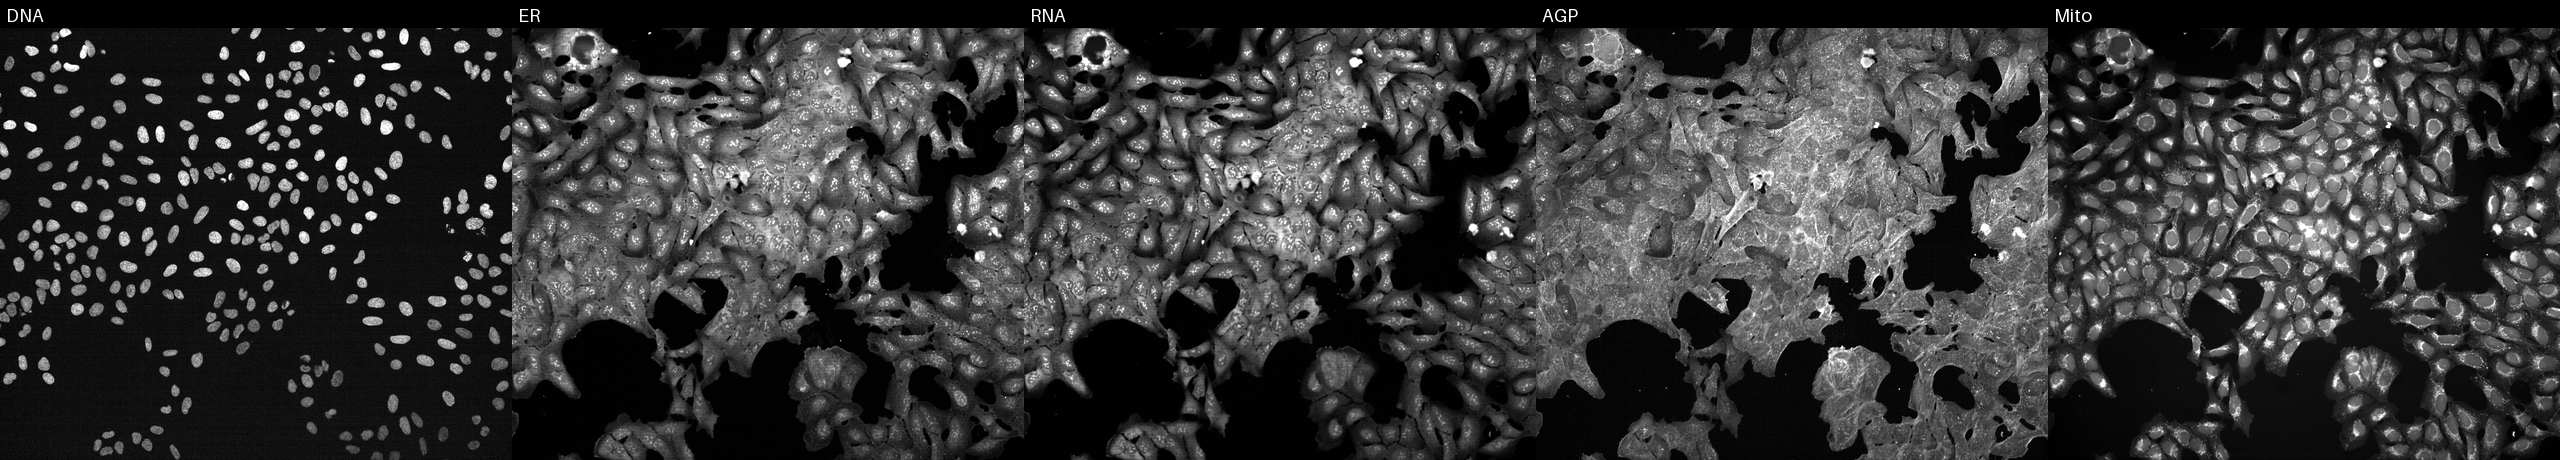
U2OS cells, Cell Painting assay, exposed to a small-molecule compound (InChIKey KSCFJBIXMNOVSH-UHFFFAOYSA-N) (JUMP id JCP2022_046649). Panels show, left to right, DNA (nuclei); ER (endoplasmic reticulum); RNA (nucleoli and cytoplasmic RNA); AGP (actin cytoskeleton, Golgi, and plasma membrane); Mito (mitochondria). Each panel is percentile-stretched 16-bit fluorescence.